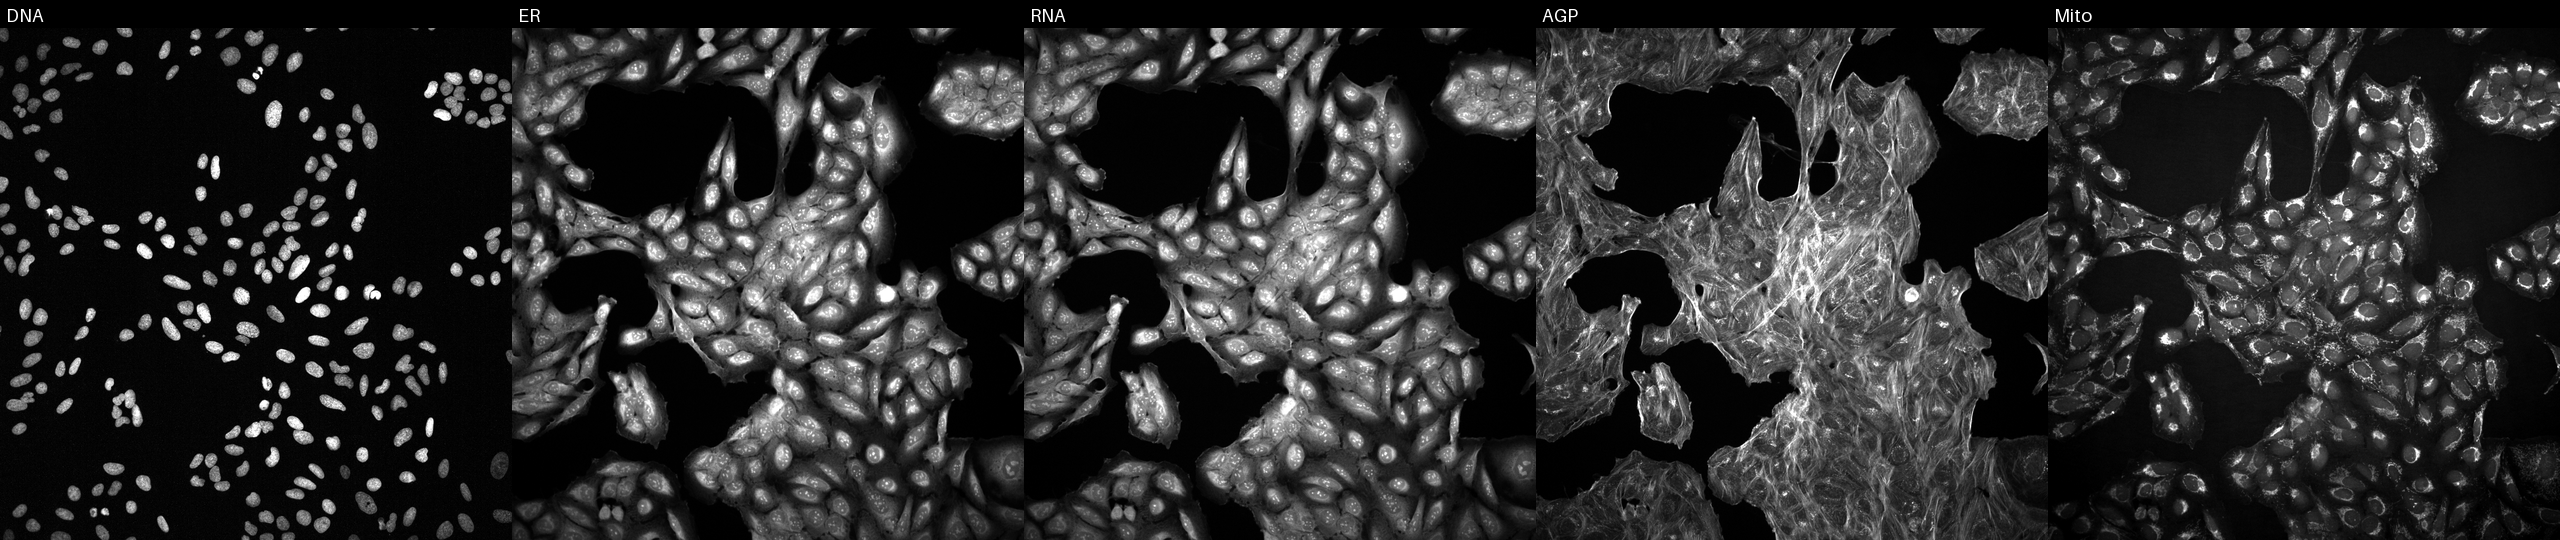
Panels show, left to right, DNA, ER, RNA, AGP, and Mito. U2OS osteosarcoma cells exposed to a small-molecule compound (InChIKey HGJICFYCDVODIR-UHFFFAOYSA-N). Cell Painting assay, JUMP-CP dataset. Source 2, plate 1053601763, well K05.